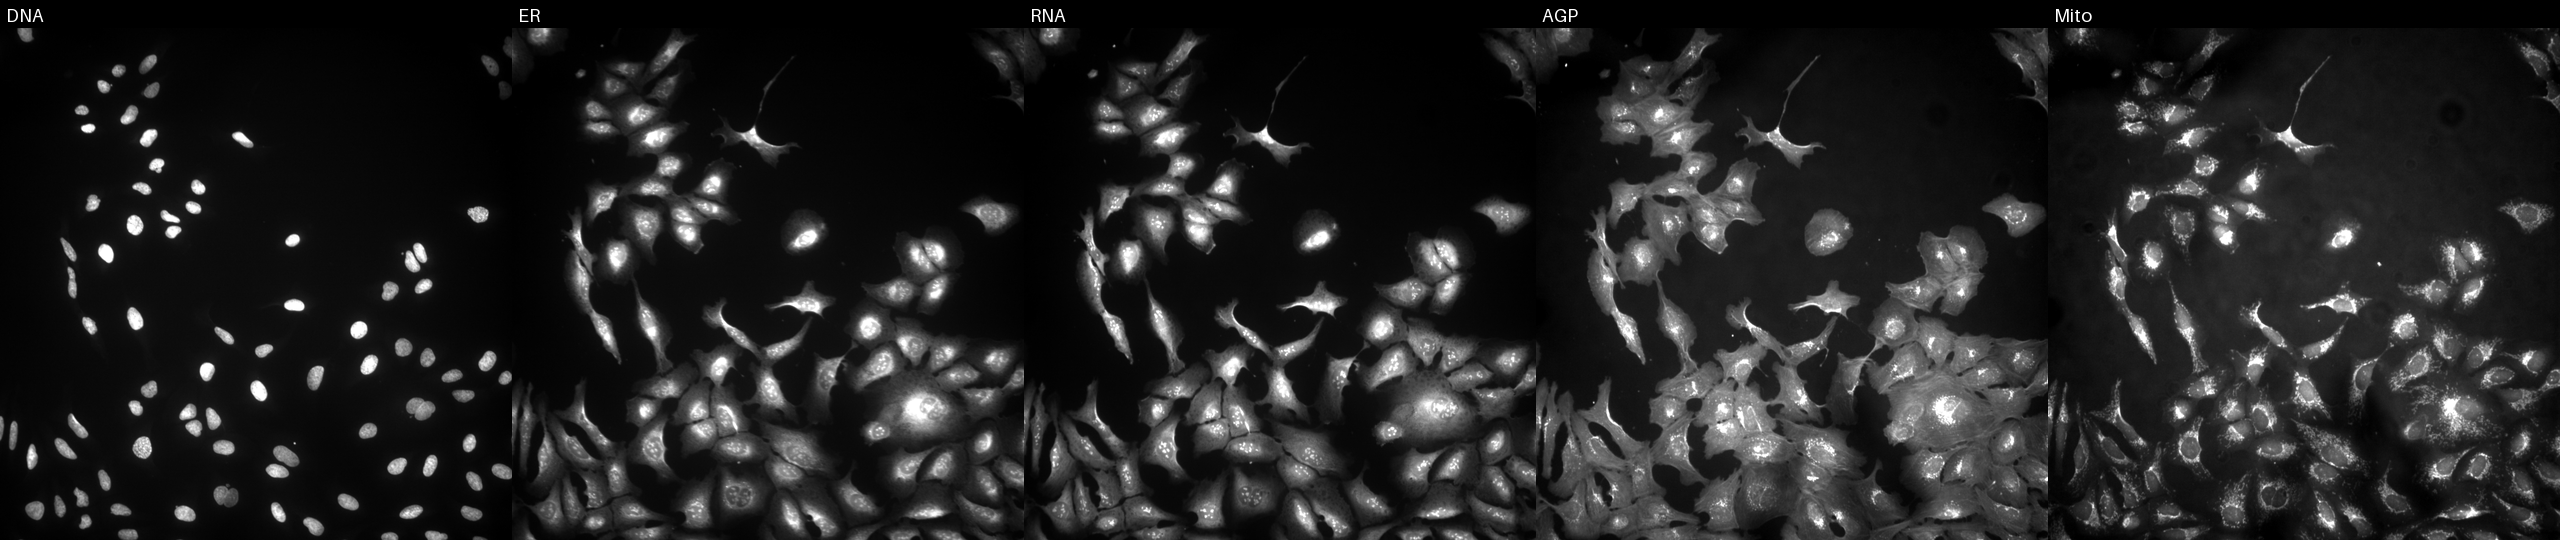
U2OS cells, Cell Painting assay, transduced with an ORF construct for OLFM3 (JUMP id JCP2022_908817). Channels (left→right): DNA (nuclei); ER (endoplasmic reticulum); RNA (nucleoli and cytoplasmic RNA); AGP (actin cytoskeleton, Golgi, and plasma membrane); Mito (mitochondria). Each panel is percentile-stretched 16-bit fluorescence.